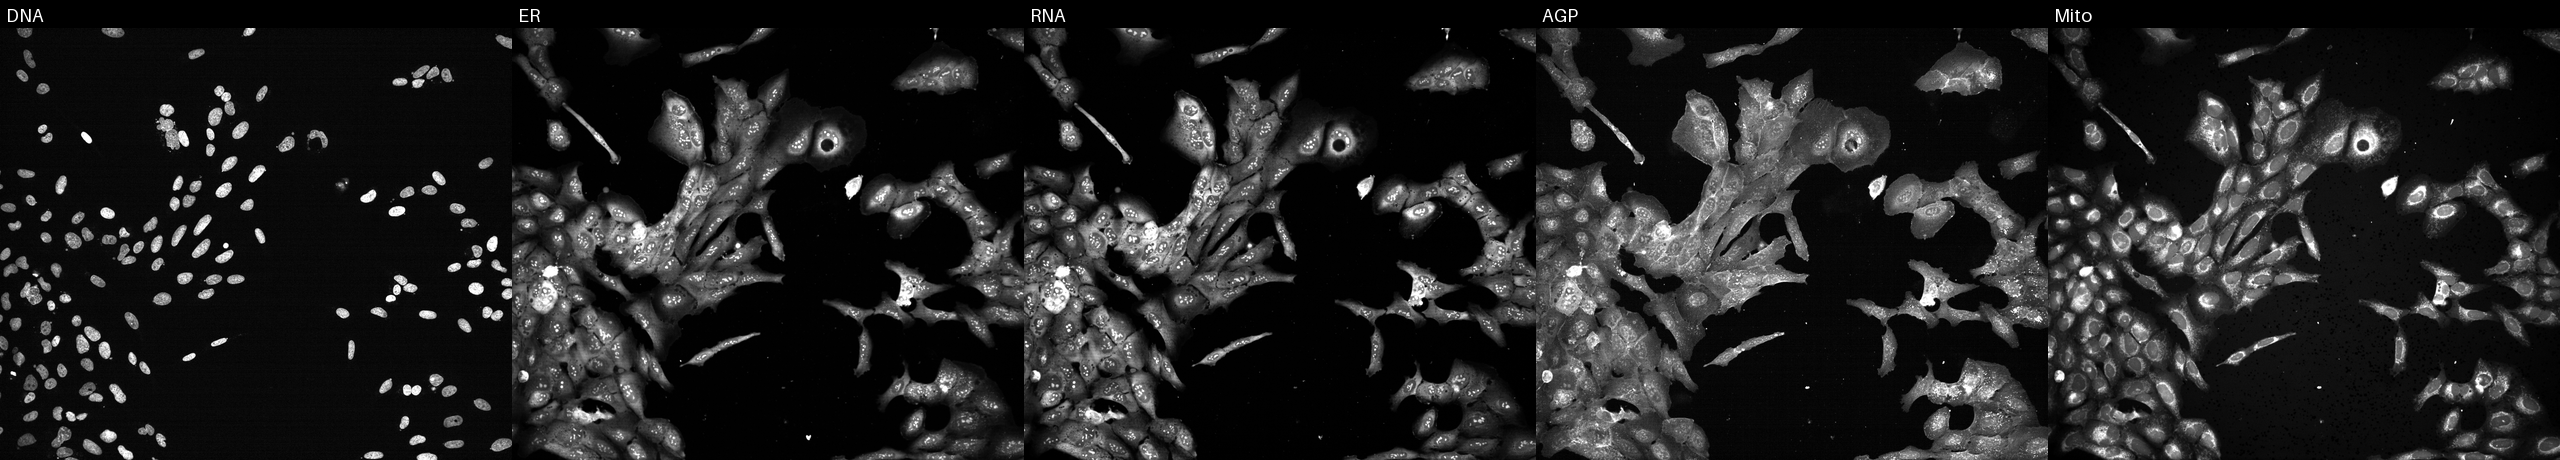
Channels (left→right): DNA (nuclei); ER (endoplasmic reticulum); RNA (nucleoli and cytoplasmic RNA); AGP (actin cytoskeleton, Golgi, and plasma membrane); Mito (mitochondria). U2OS osteosarcoma cells CRISPR-edited to disrupt EIF2S2 (JUMP id JCP2022_802055). Cell Painting assay, JUMP-CP dataset.